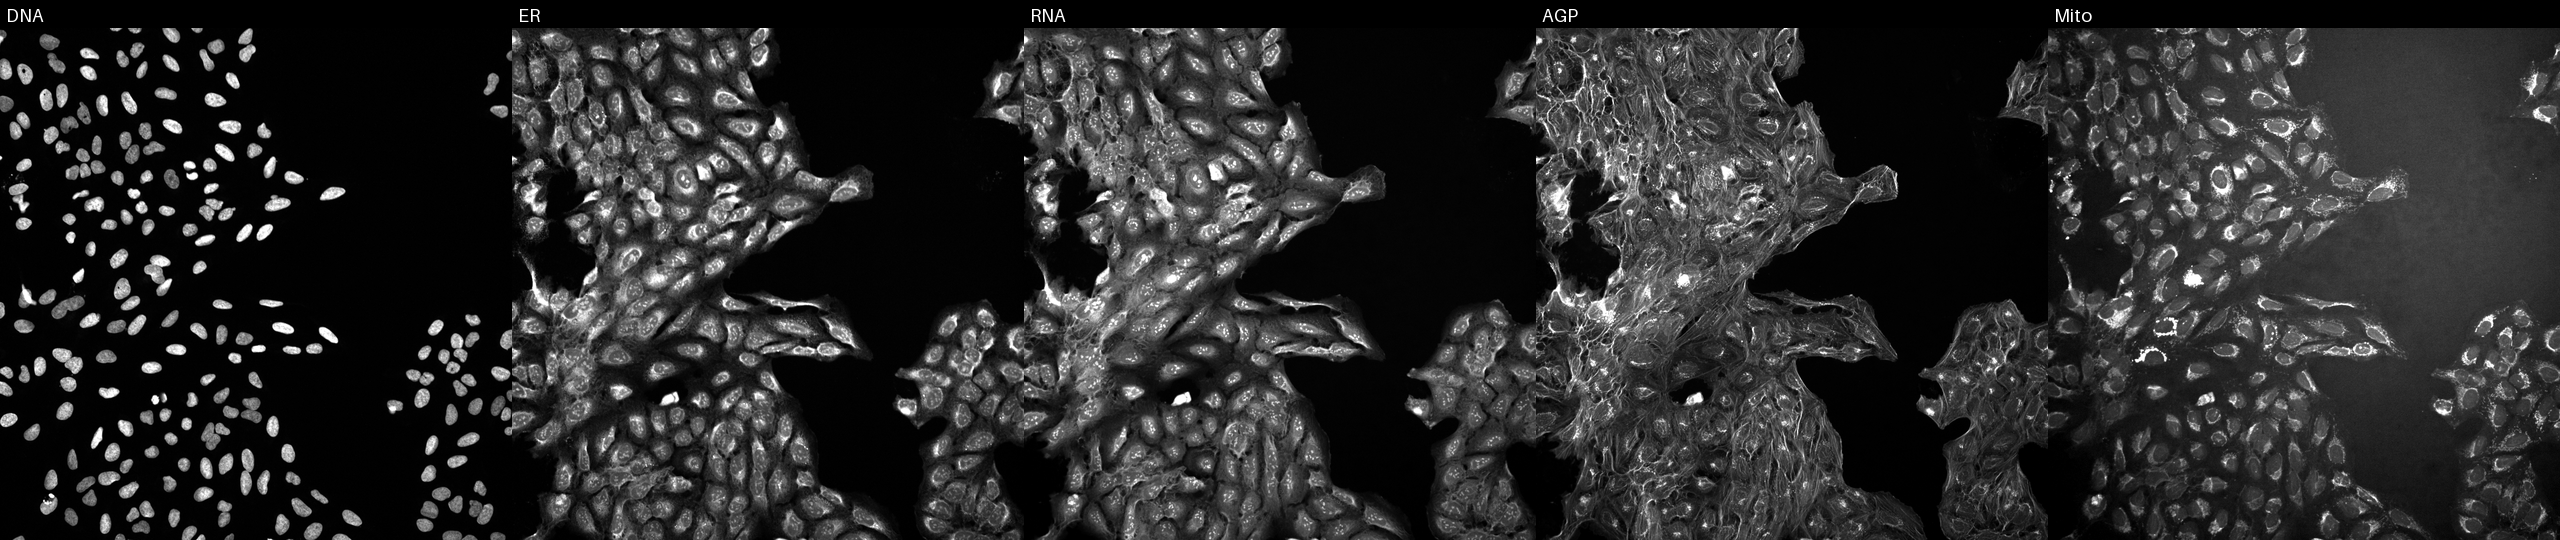
JUMP Cell Painting — COMPOUND plate. U2OS cells treated with a small-molecule compound (InChIKey DFWWEAQPQHXGNA-UHFFFAOYSA-N) [SMILES: Cn1ccc(C2CCCN(S(=O)(=O)c3cccc4cccnc34)C2)n1] (JUMP id JCP2022_015659). Panels show, left to right, DNA (nuclei); ER (endoplasmic reticulum); RNA (nucleoli and cytoplasmic RNA); AGP (actin cytoskeleton, Golgi, and plasma membrane); Mito (mitochondria). Source 10, plate Dest210531-152324, well B03.